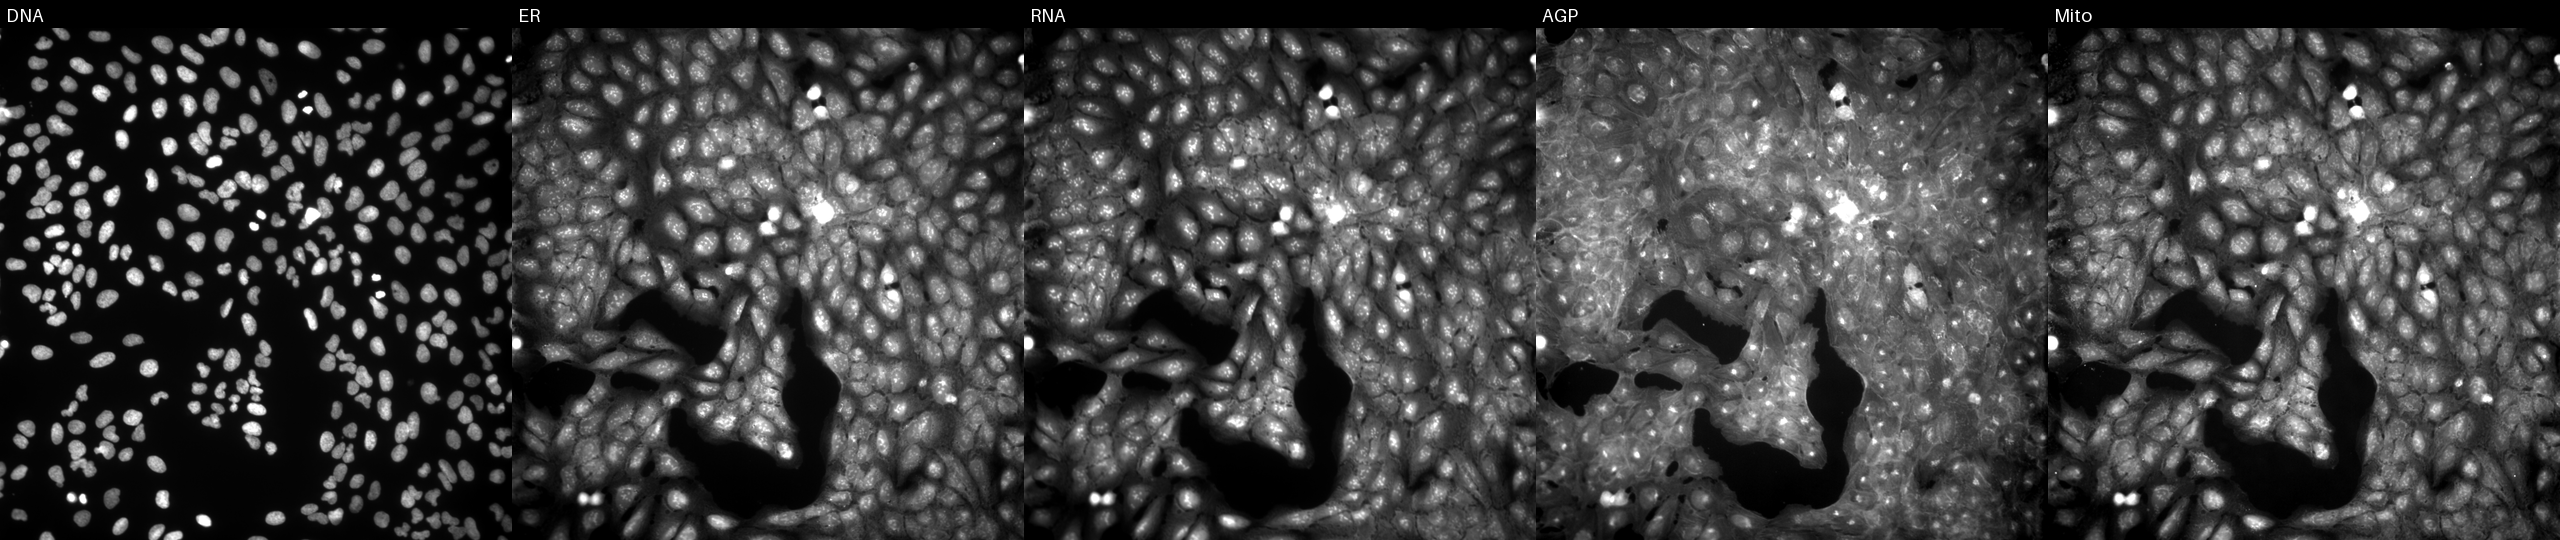
Five-channel Cell Painting image of U2OS cells perturbed with a small-molecule compound (InChIKey KEMHYNQHYDVASN-UHFFFAOYSA-N) (JUMP id JCP2022_044089). Channels (left→right): DNA (nuclei); ER (endoplasmic reticulum); RNA (nucleoli and cytoplasmic RNA); AGP (actin cytoskeleton, Golgi, and plasma membrane); Mito (mitochondria).